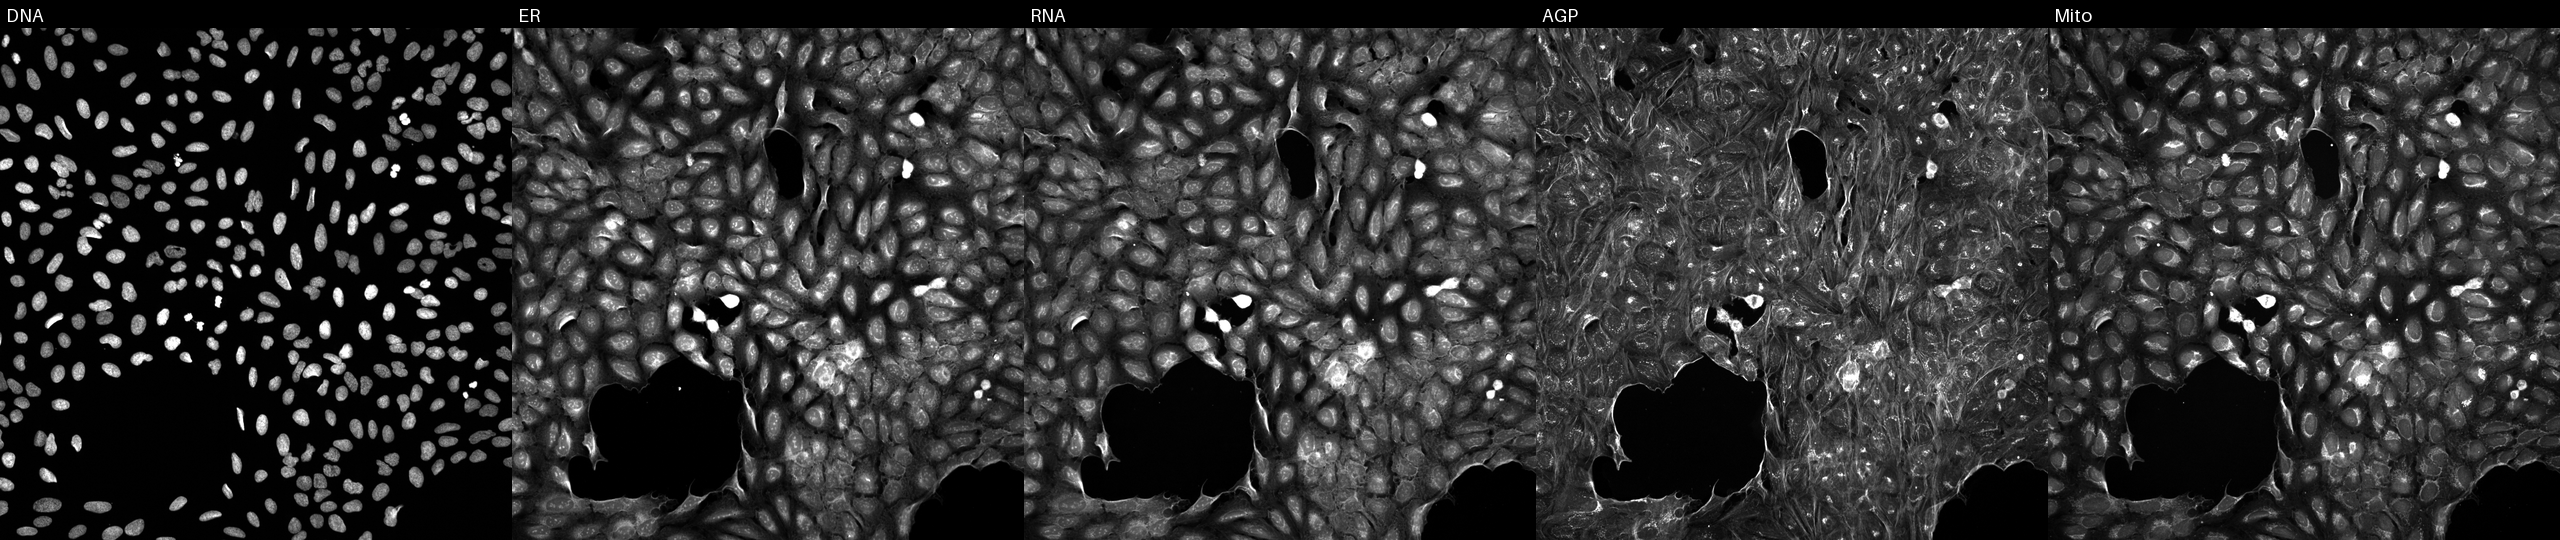
JUMP Cell Painting — COMPOUND plate. U2OS cells perturbed with a small-molecule compound [SMILES: Cc1nc(C2(NC(=O)c3cnc4ccccc4n3)CCCC2)no1] (JUMP id JCP2022_087350). From left to right: DNA, ER, RNA, AGP, and Mito.